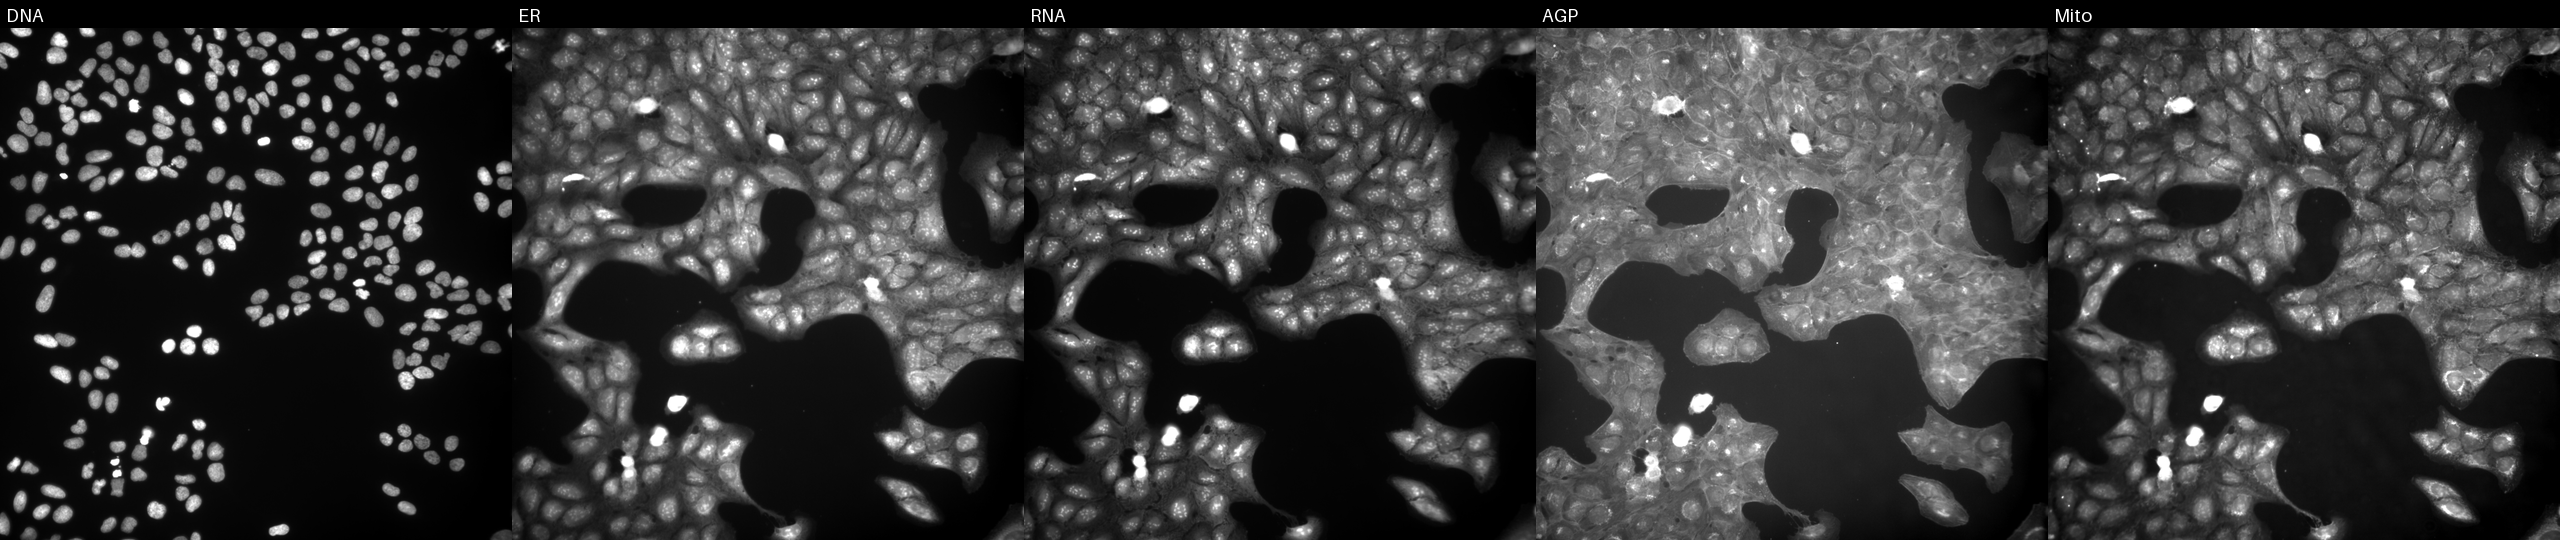
Five-channel Cell Painting image of U2OS cells exposed to a small-molecule compound (InChIKey BKJJXWSDOQNYCR-UHFFFAOYSA-N). Panels show, left to right, DNA (nuclei); ER (endoplasmic reticulum); RNA (nucleoli and cytoplasmic RNA); AGP (actin cytoskeleton, Golgi, and plasma membrane); Mito (mitochondria).